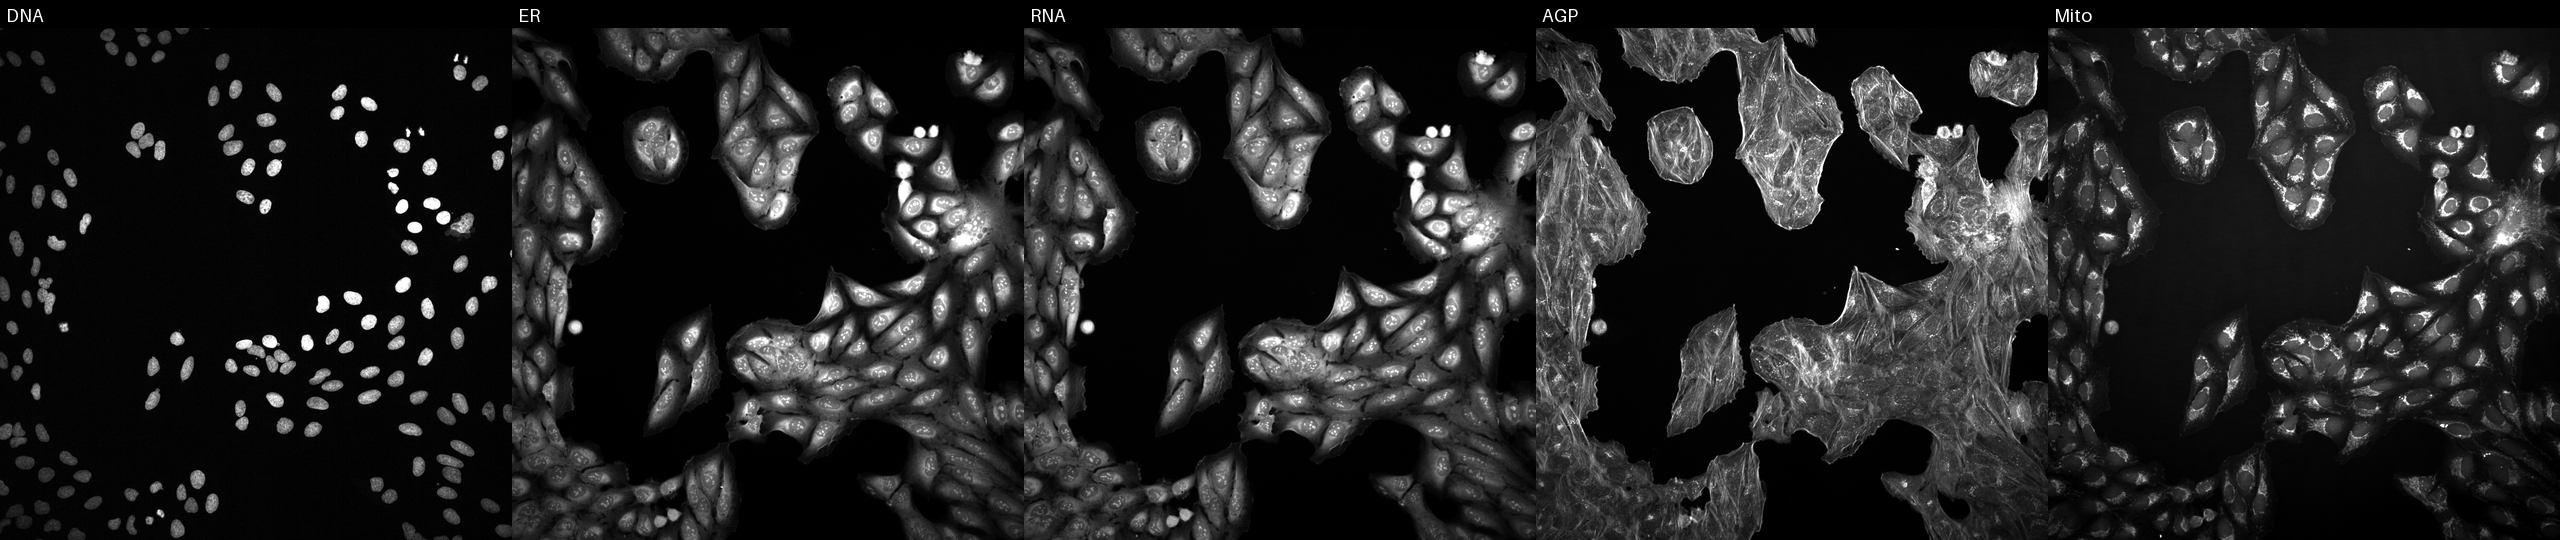
This image strip shows the five Cell Painting channels for a single field of U2OS cells perturbed with a small-molecule compound (InChIKey PIMZUZSSNYHVCU-UHFFFAOYSA-N). From left to right: DNA (nuclei); ER (endoplasmic reticulum); RNA (nucleoli and cytoplasmic RNA); AGP (actin cytoskeleton, Golgi, and plasma membrane); Mito (mitochondria).